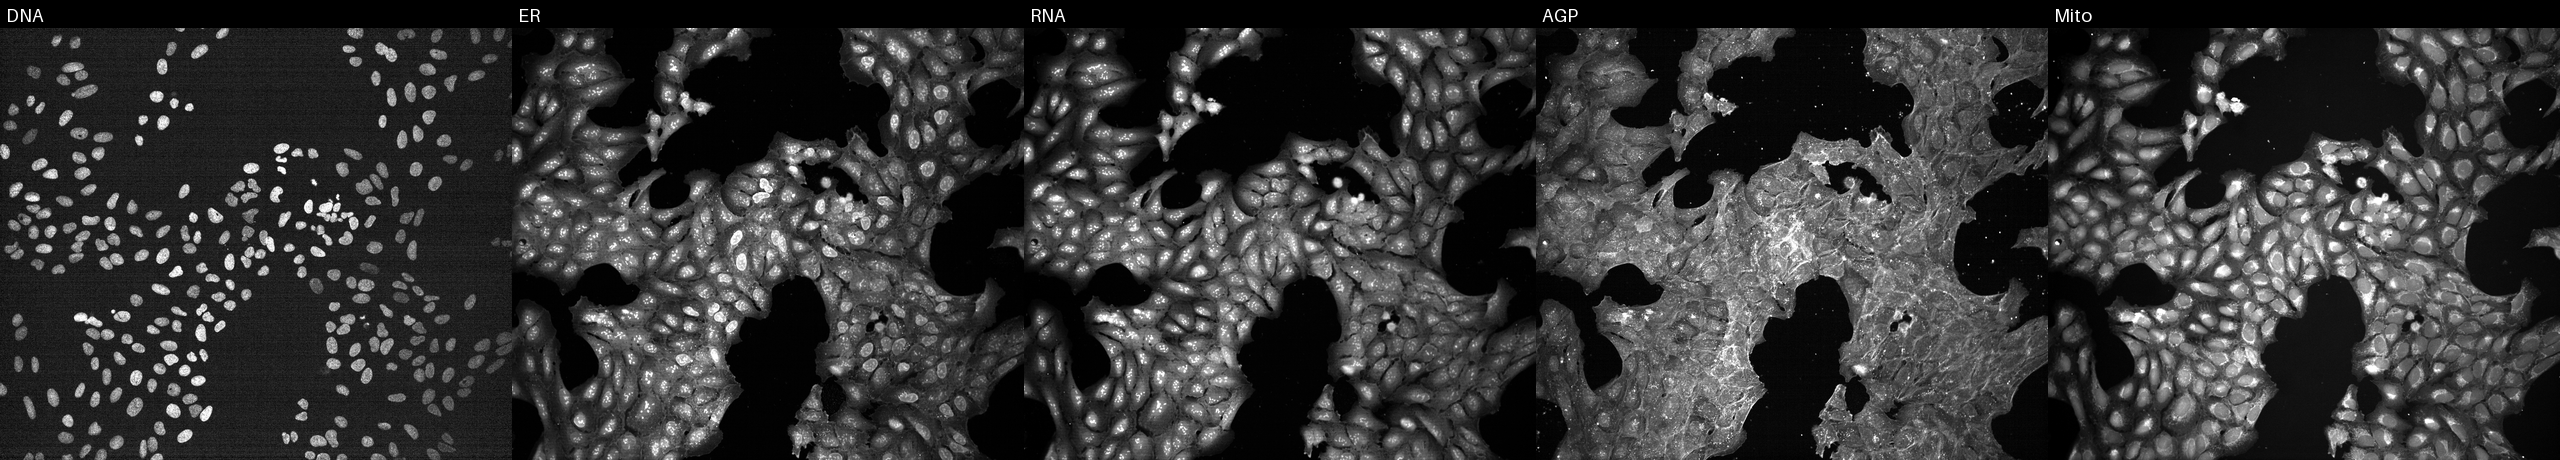
Panels show, left to right, Hoechst 33342, concanavalin A, SYTO 14, phalloidin and WGA, MitoTracker. U2OS osteosarcoma cells exposed to DMSO alone as a negative control (JUMP id JCP2022_033924). Cell Painting assay, JUMP-CP dataset.